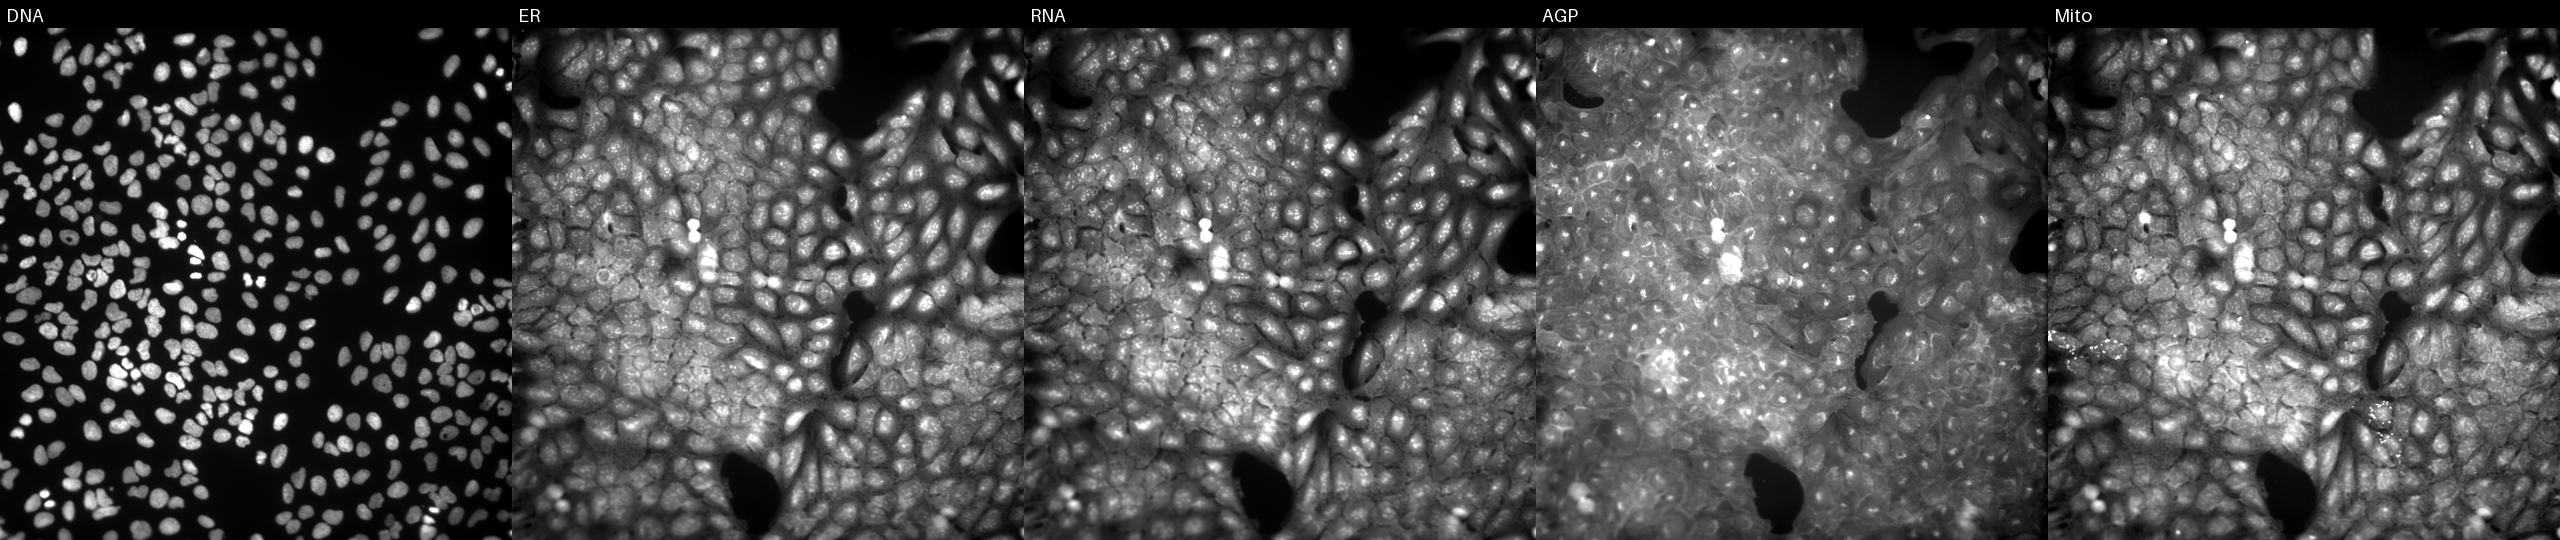
Five-channel Cell Painting image of U2OS cells treated with a small-molecule compound (InChIKey OIGYWCYVICTXOP-UHFFFAOYSA-N) (JUMP id JCP2022_063985). The five panels, left to right, show Hoechst 33342, concanavalin A, SYTO 14, phalloidin and WGA, MitoTracker.